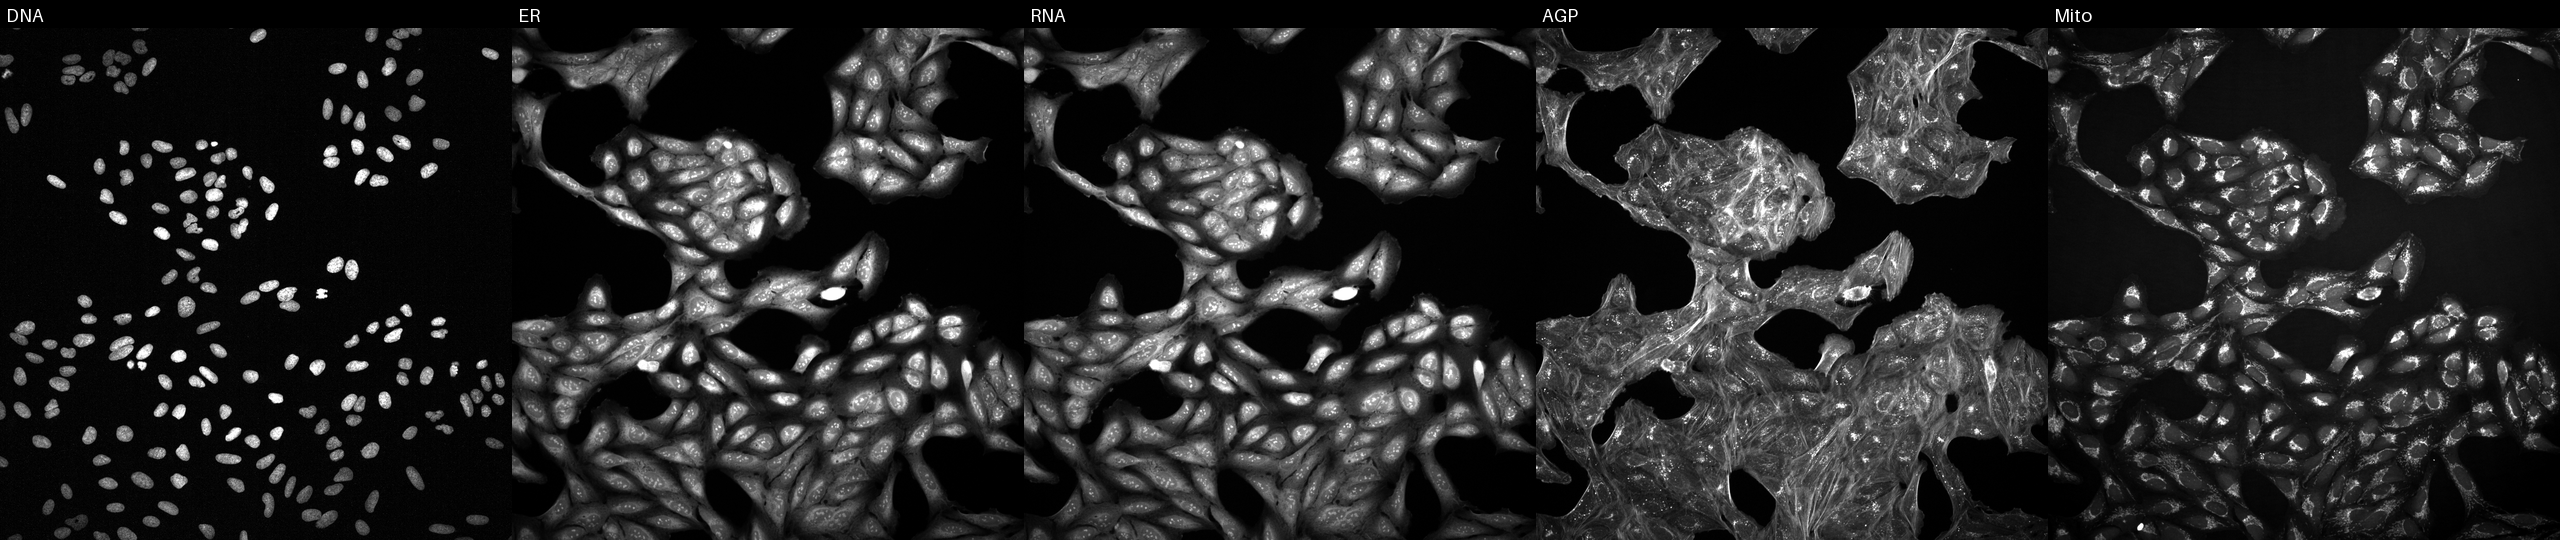
U2OS cells, Cell Painting assay, exposed to a small-molecule compound (InChIKey XRVDGNKRPOAQTN-UHFFFAOYSA-N) (JUMP id JCP2022_105621). From left to right: DNA (nuclei); ER (endoplasmic reticulum); RNA (nucleoli and cytoplasmic RNA); AGP (actin cytoskeleton, Golgi, and plasma membrane); Mito (mitochondria). Each panel is percentile-stretched 16-bit fluorescence. Source 2, plate 1053600674, well C02.